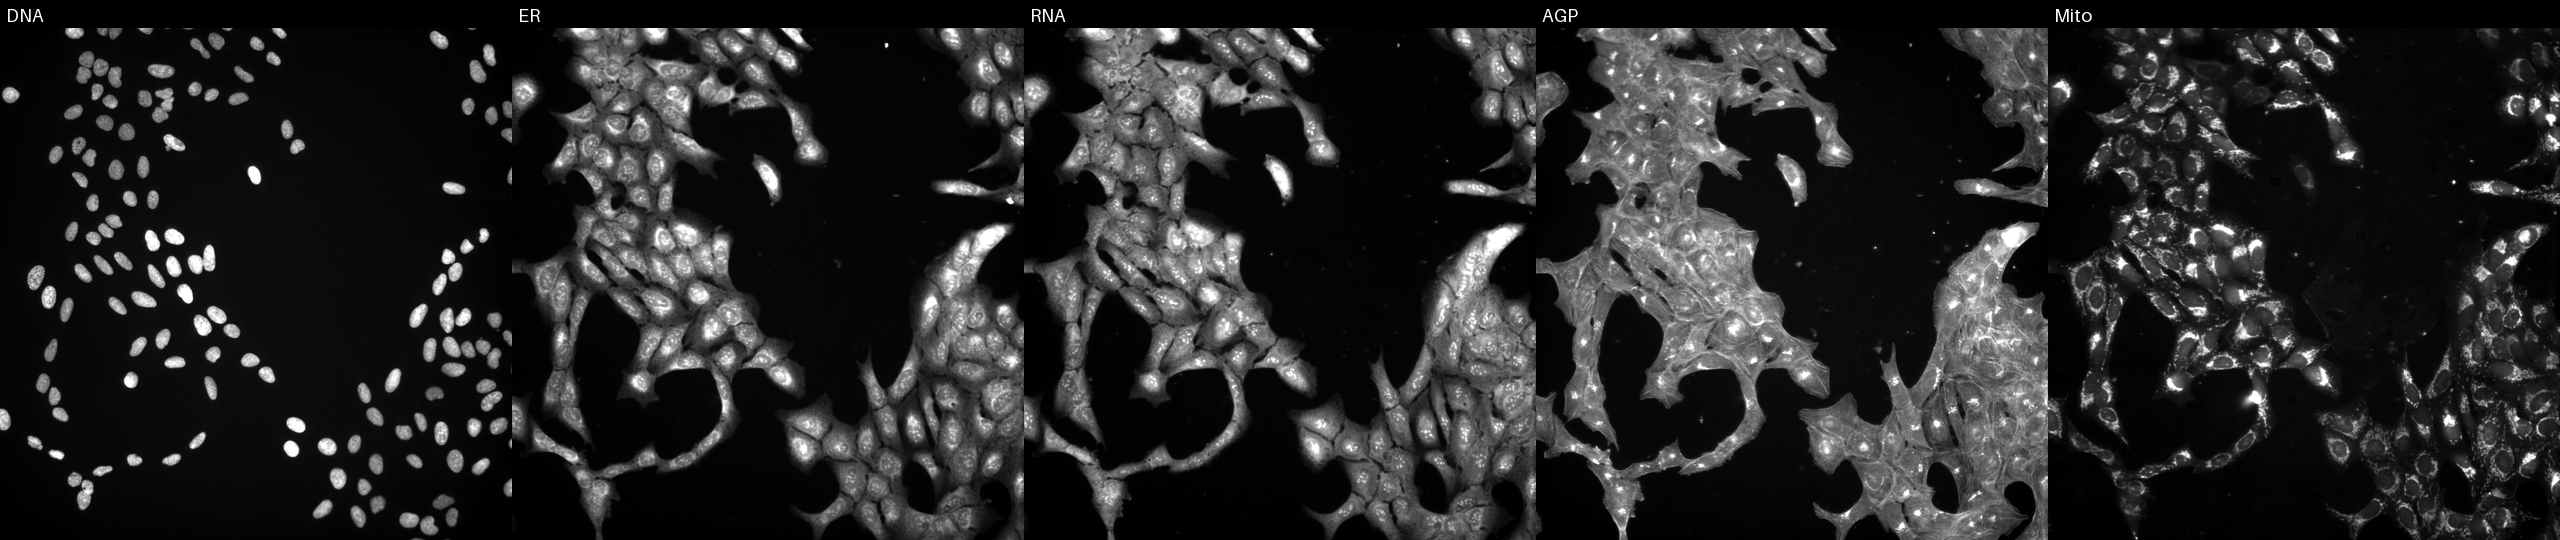
This image strip shows the five Cell Painting channels for a single field of U2OS cells exposed to a small-molecule compound (InChIKey HIDOWCVEOAHFJJ-UHFFFAOYSA-N) (JUMP id JCP2022_030360). From left to right: DNA, ER, RNA, AGP, and Mito.